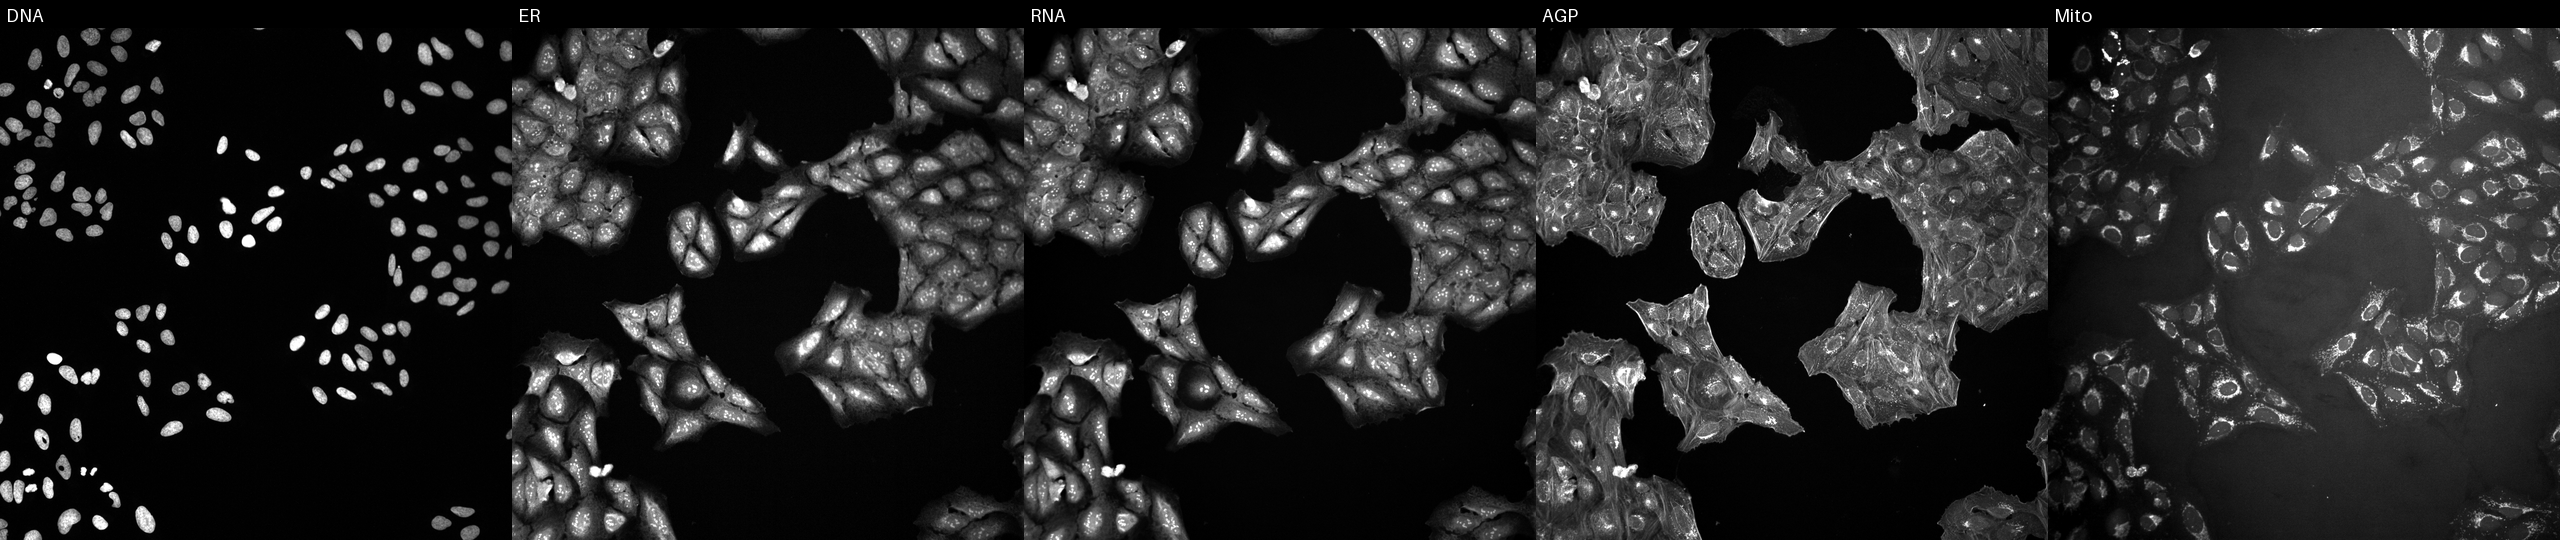
JUMP Cell Painting — COMPOUND plate. U2OS cells exposed to a small-molecule compound (InChIKey IGEMYHVPQOEUBU-UHFFFAOYSA-N). The five panels, left to right, show DNA, ER, RNA, AGP, and Mito. Source 10, plate Dest210531-152149, well H17.